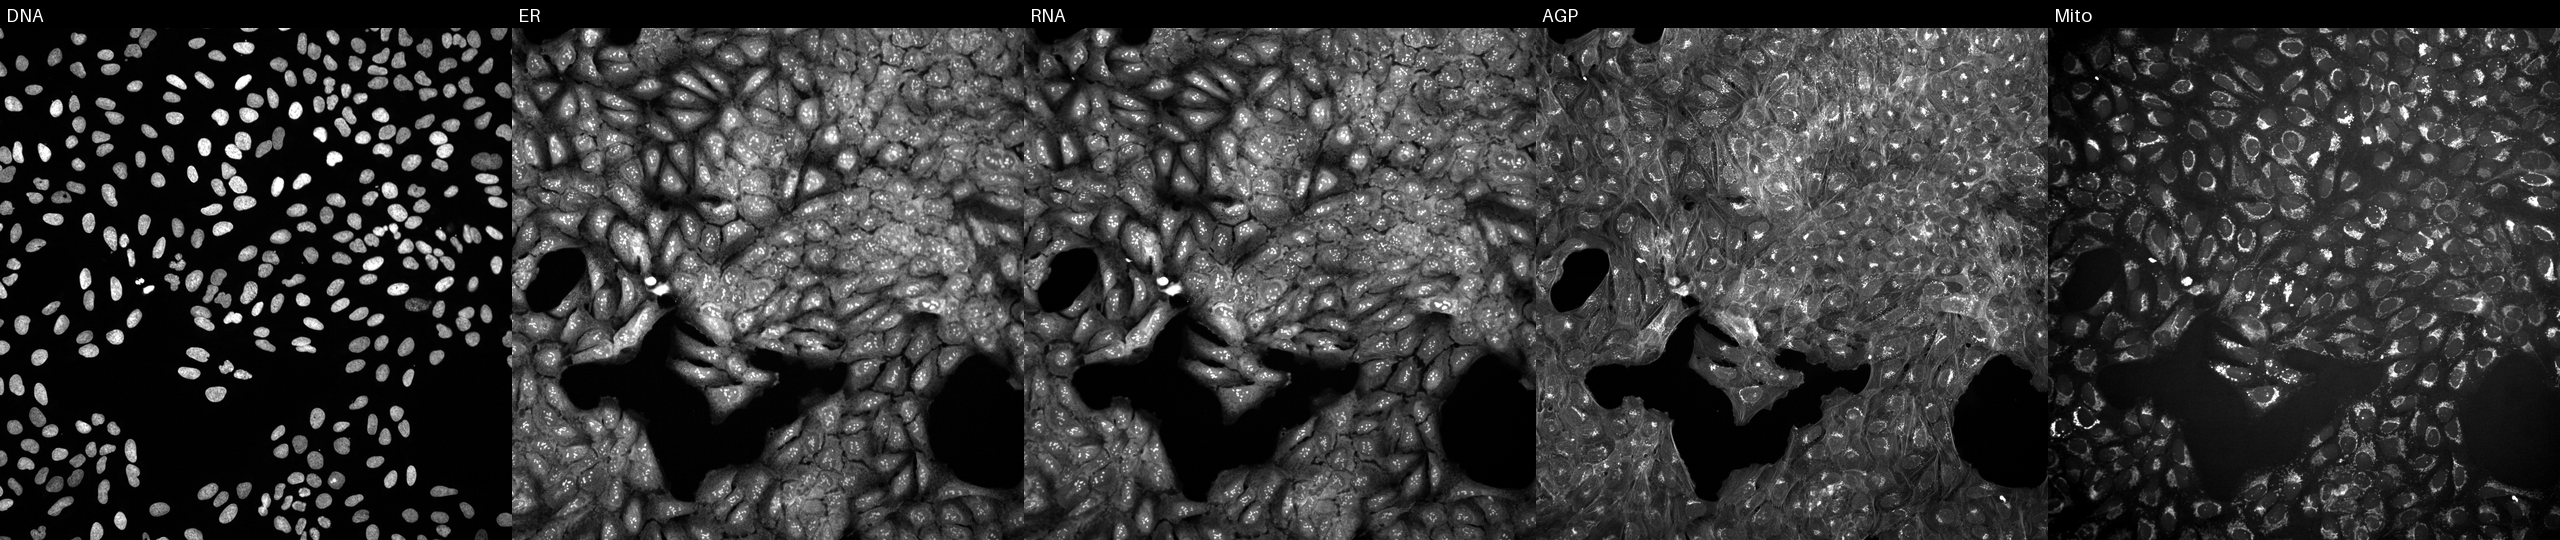
Five-channel Cell Painting image of U2OS cells perturbed with a small-molecule compound (InChIKey TUMGUKCPSCCSIZ-UHFFFAOYSA-N). Channels (left→right): DNA, ER, RNA, AGP, and Mito.